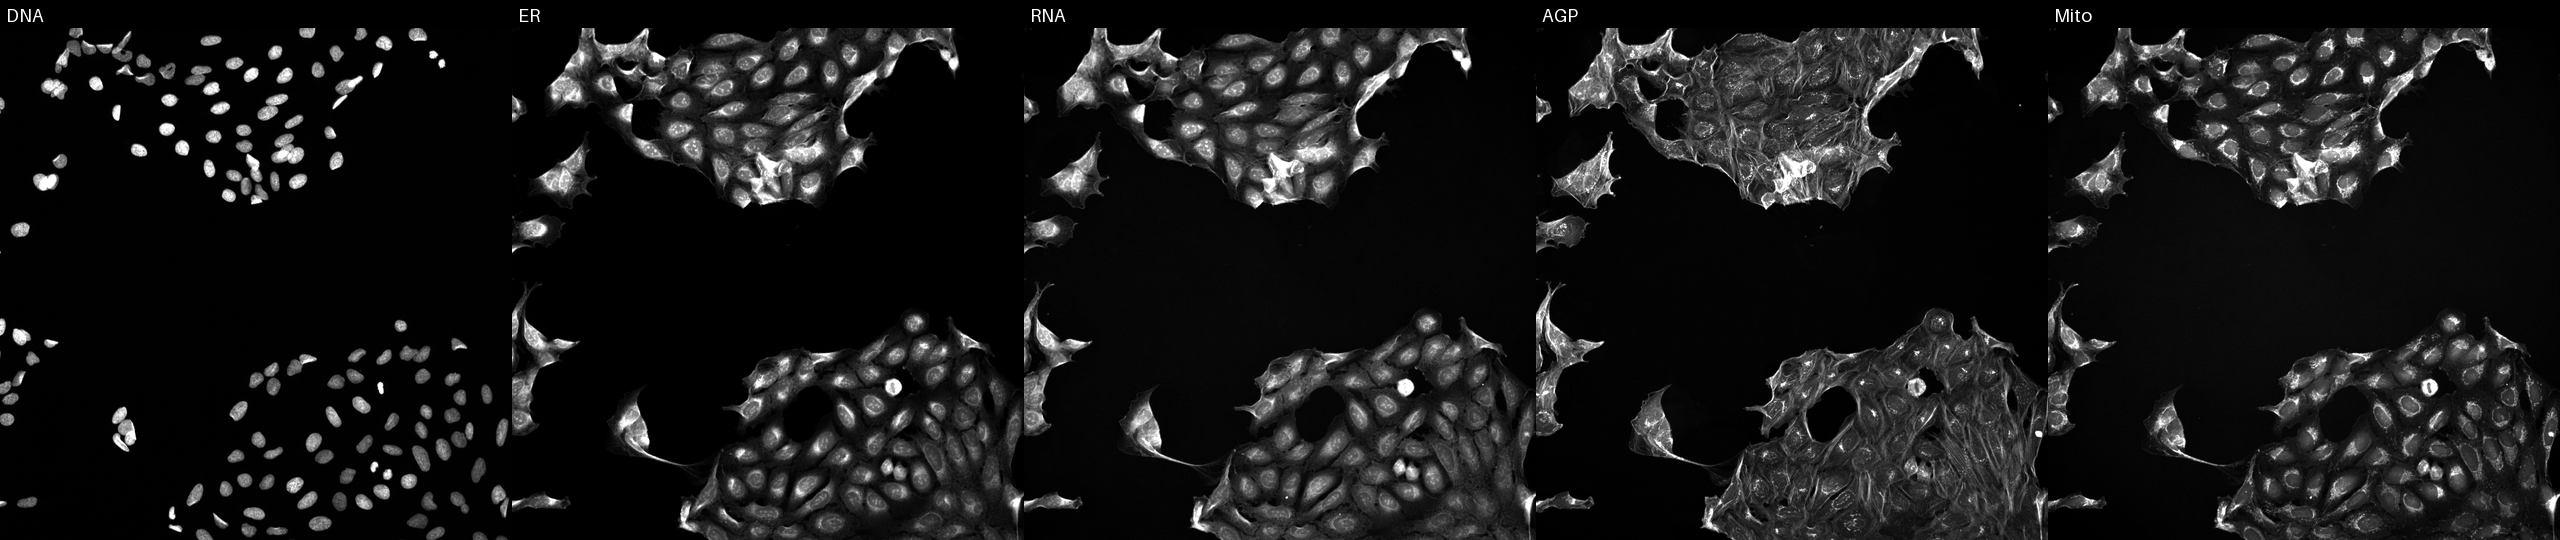
Five-channel Cell Painting image of U2OS cells exposed to a small-molecule compound (InChIKey ZJVFLBOZORBYFE-UHFFFAOYSA-N) (JUMP id JCP2022_113779). Panels show, left to right, DNA, ER, RNA, AGP, and Mito. Source 5, plate ACPJUM012, well D01.